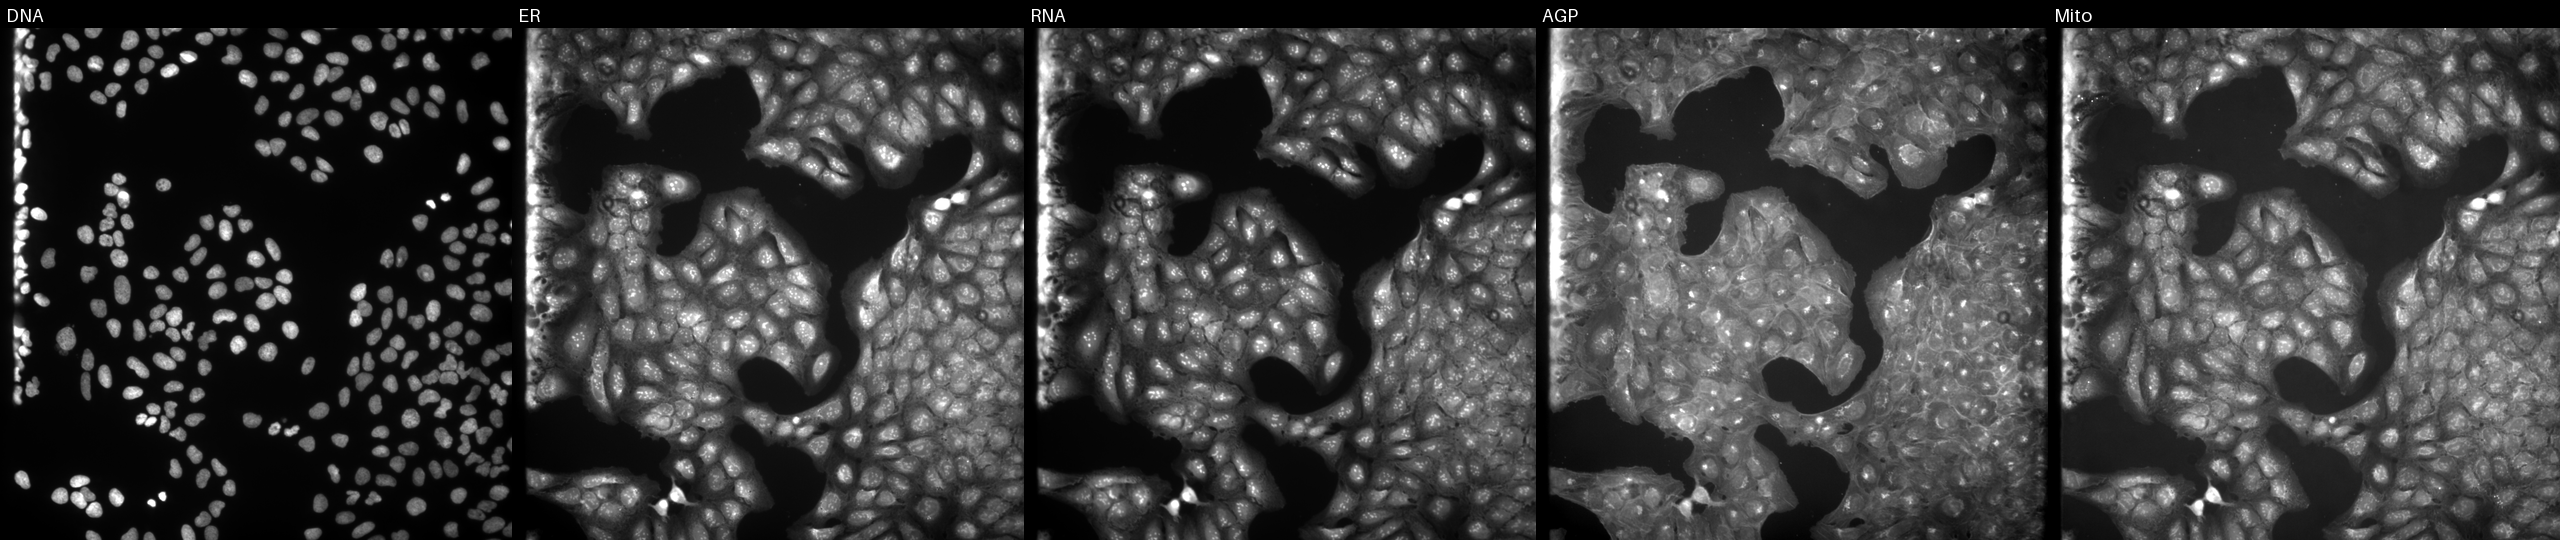
High-content fluorescence microscopy (Cell Painting). Cell line: U2OS. Perturbation: treated with a small-molecule compound (InChIKey MZYCUVCDGLERQF-UHFFFAOYSA-N) (JUMP id JCP2022_057641). Panels show, left to right, DNA, ER, RNA, AGP, and Mito.